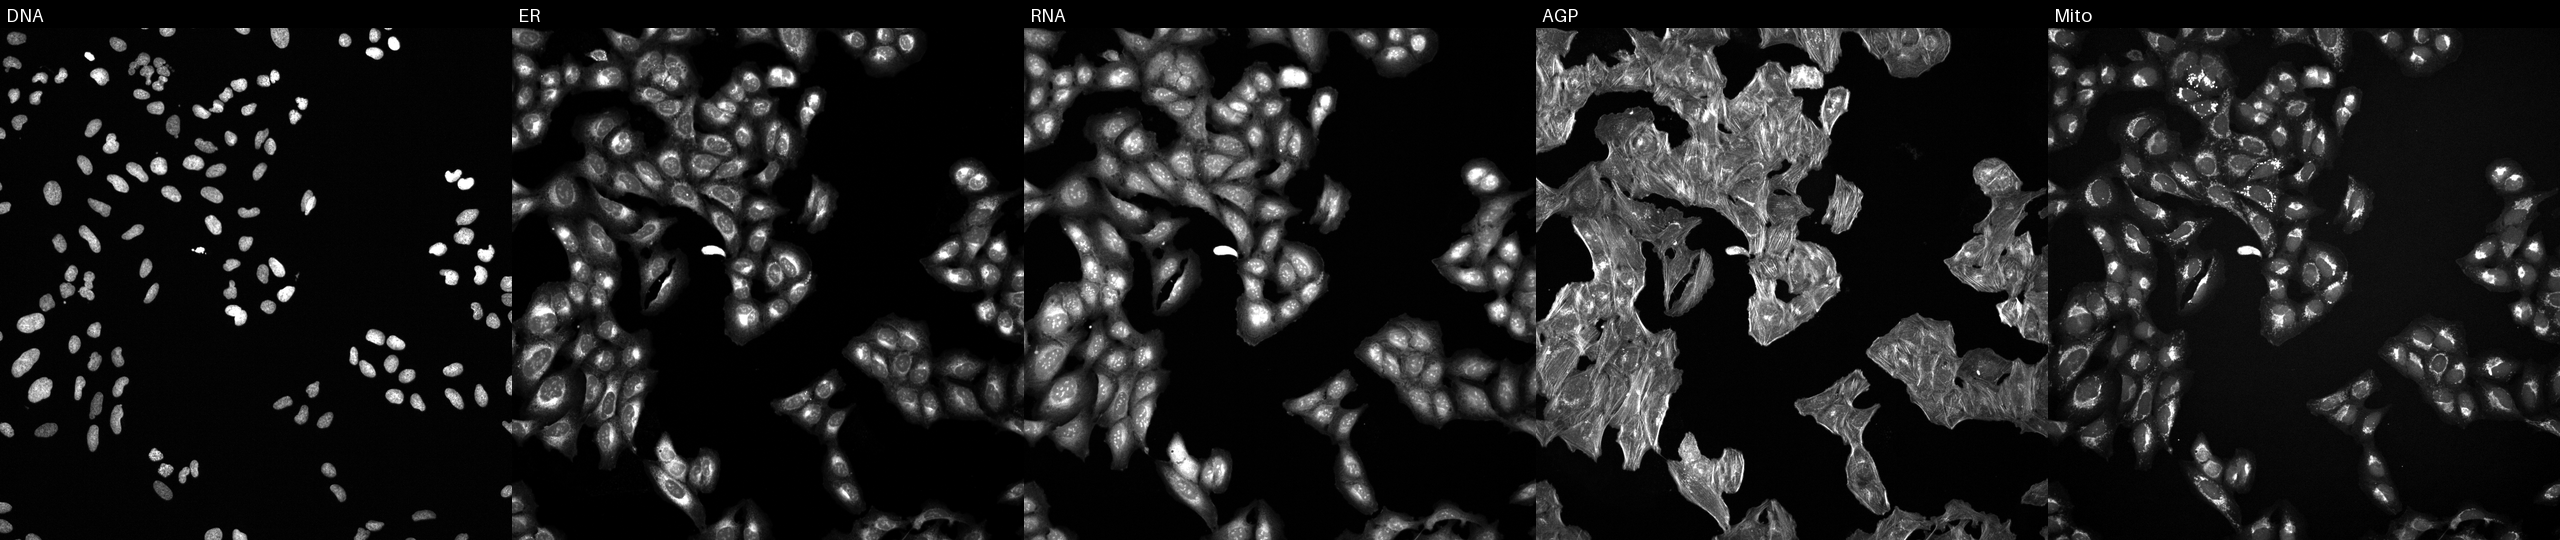
High-content fluorescence microscopy (Cell Painting). Cell line: U2OS. Perturbation: treated with NVS-PAK1-1 (positive-control compound) (JUMP id JCP2022_064022). Channels (left→right): DNA (nuclei); ER (endoplasmic reticulum); RNA (nucleoli and cytoplasmic RNA); AGP (actin cytoskeleton, Golgi, and plasma membrane); Mito (mitochondria). Source 6, plate 110000293082, well N01.